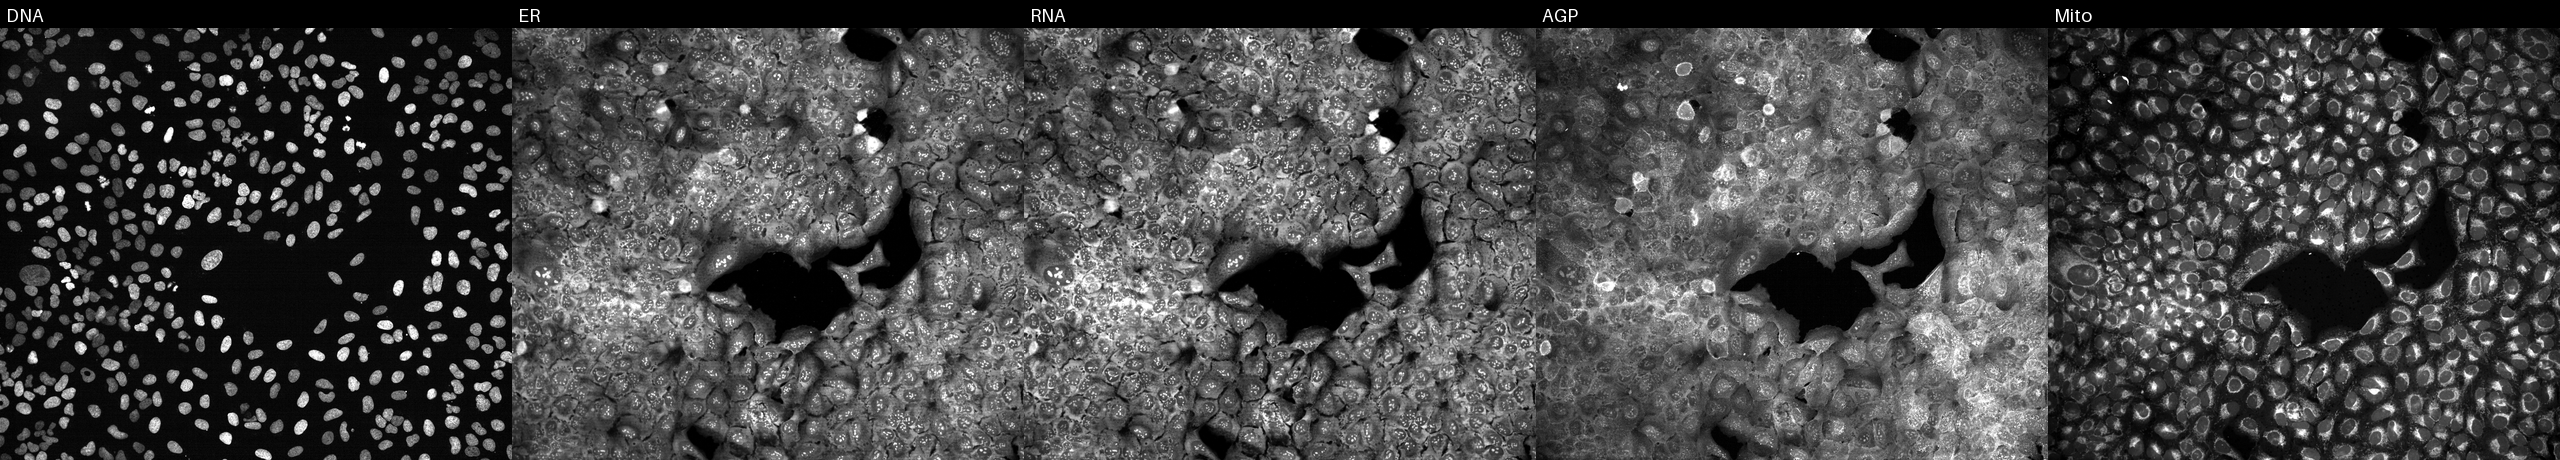
From left to right: DNA, ER, RNA, AGP, and Mito. U2OS osteosarcoma cells following CRISPR knockout of F13B. Cell Painting assay, JUMP-CP dataset.